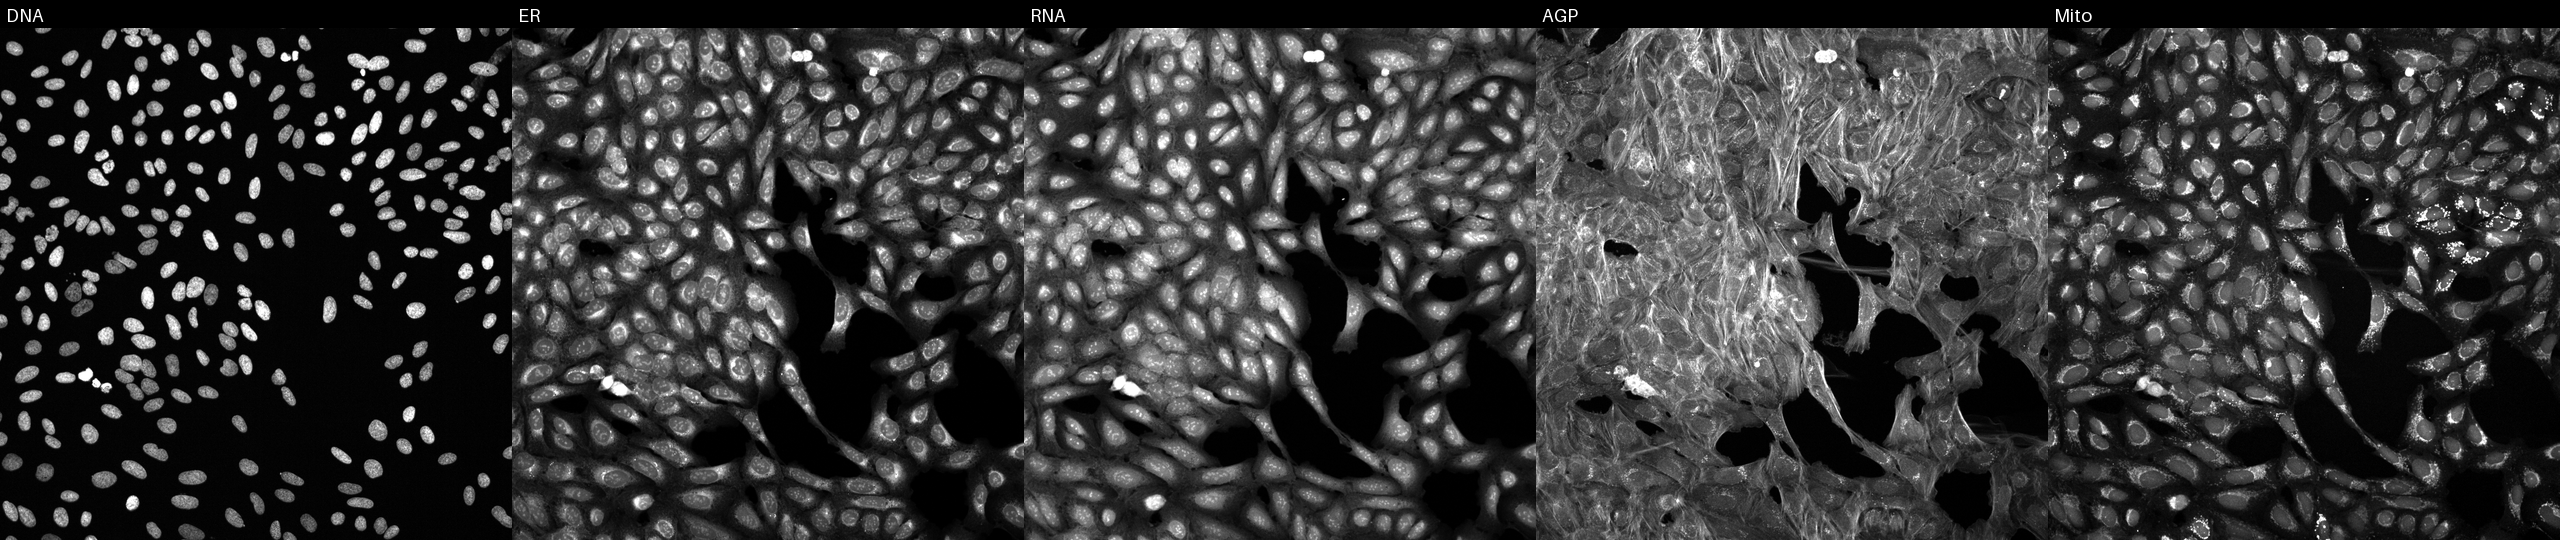
High-content fluorescence microscopy (Cell Painting). Cell line: U2OS. Perturbation: perturbed with a small-molecule compound (InChIKey XDFKWGIBQMHSOH-UHFFFAOYSA-N). Channels (left→right): DNA, ER, RNA, AGP, and Mito. Source 6, plate 110000294901, well F08.